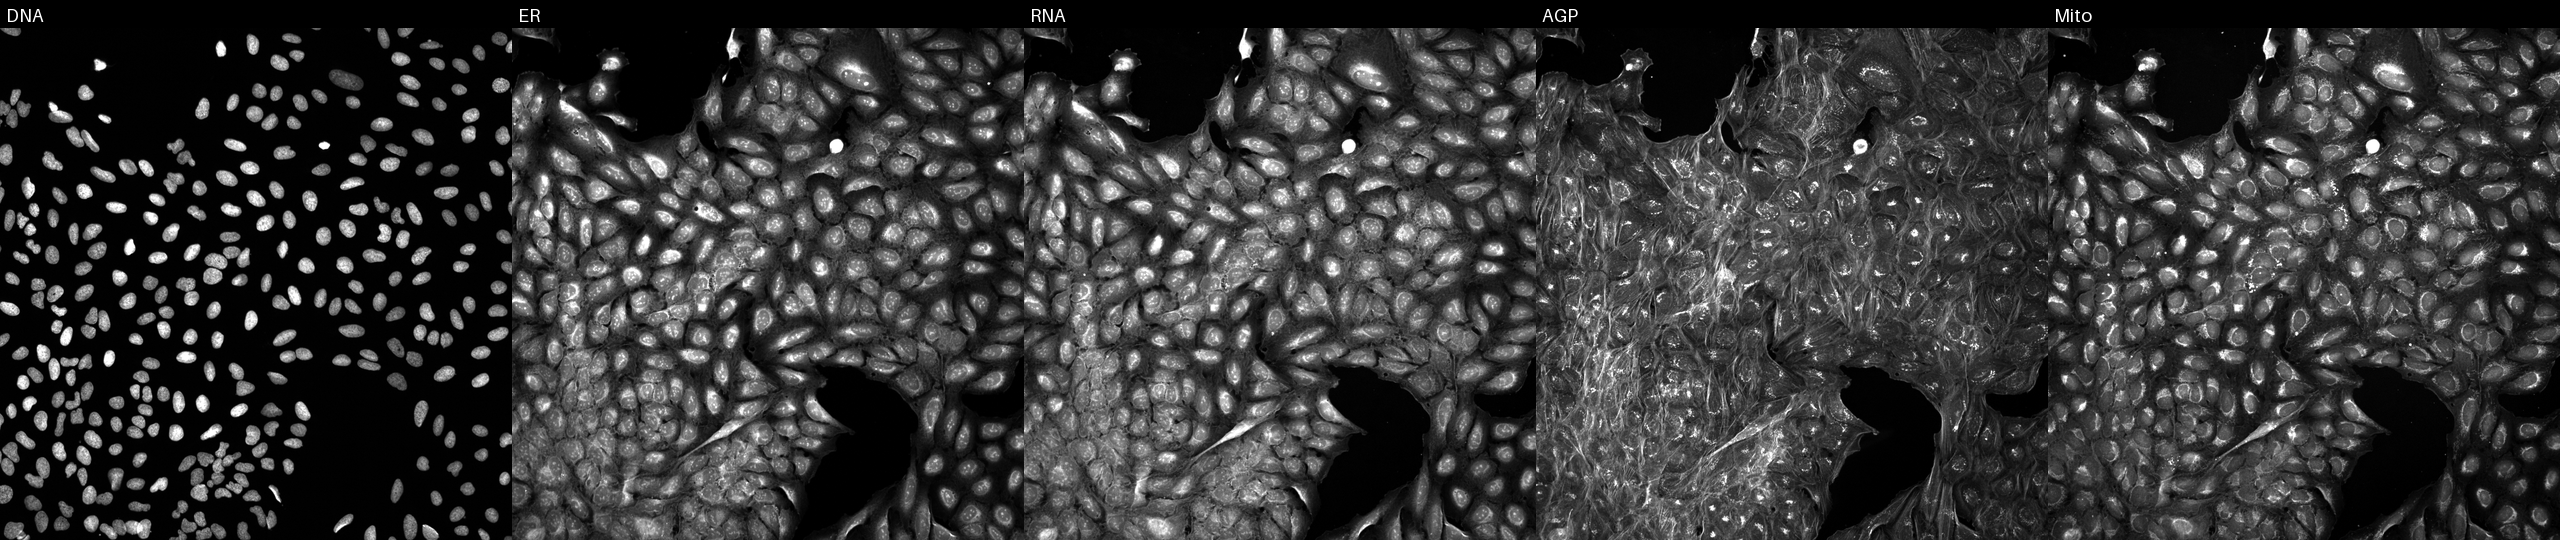
JUMP Cell Painting — COMPOUND plate. U2OS cells treated with a small-molecule compound (InChIKey PVWMSSWIYHPXIF-UHFFFAOYSA-N). From left to right: DNA (nuclei); ER (endoplasmic reticulum); RNA (nucleoli and cytoplasmic RNA); AGP (actin cytoskeleton, Golgi, and plasma membrane); Mito (mitochondria).